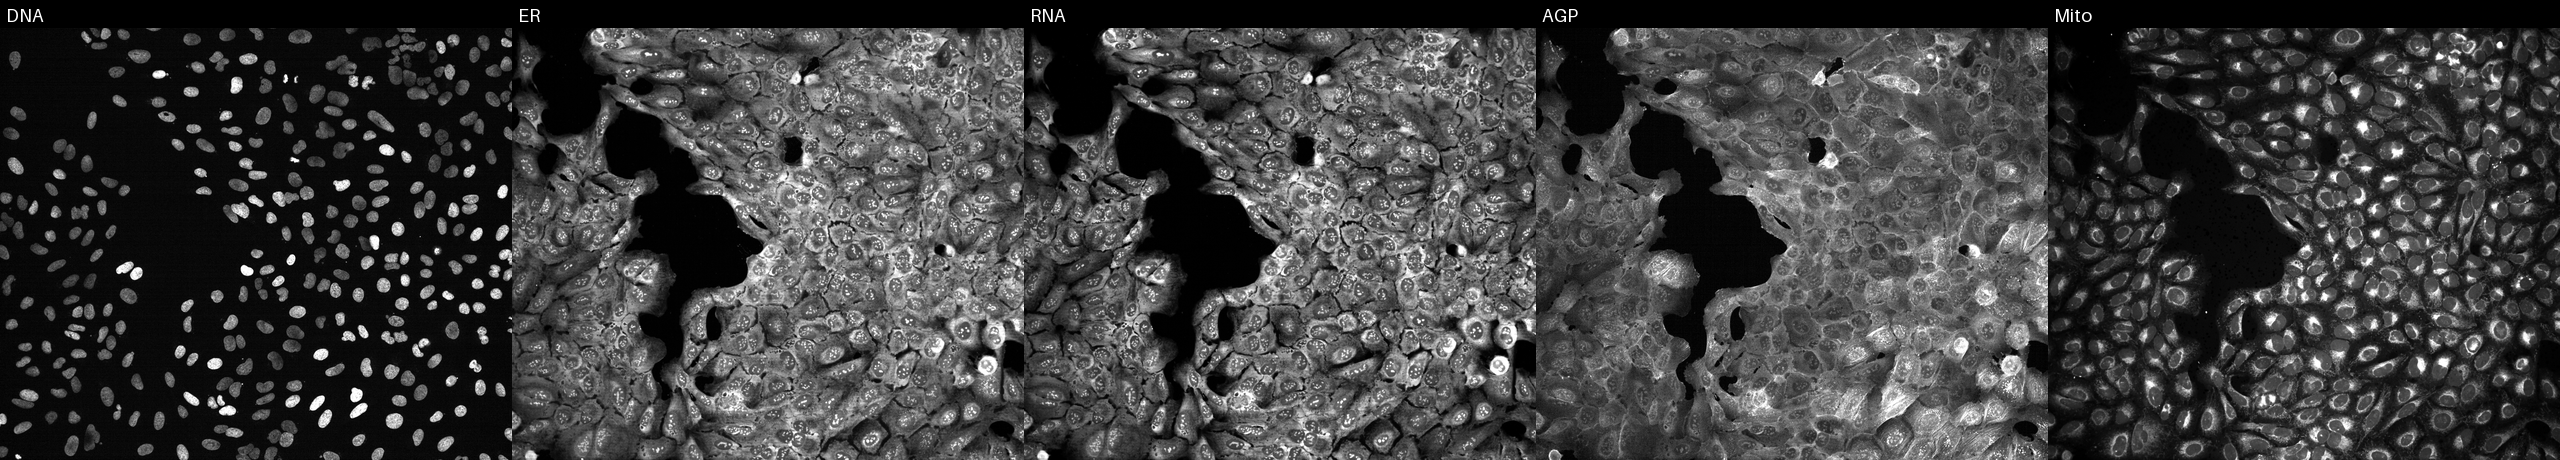
High-content fluorescence microscopy (Cell Painting). Cell line: U2OS. Perturbation: following CRISPR knockout of CES2. From left to right: DNA, ER, RNA, AGP, and Mito. Source 13, plate CP-CC9-R2-01, well D10.